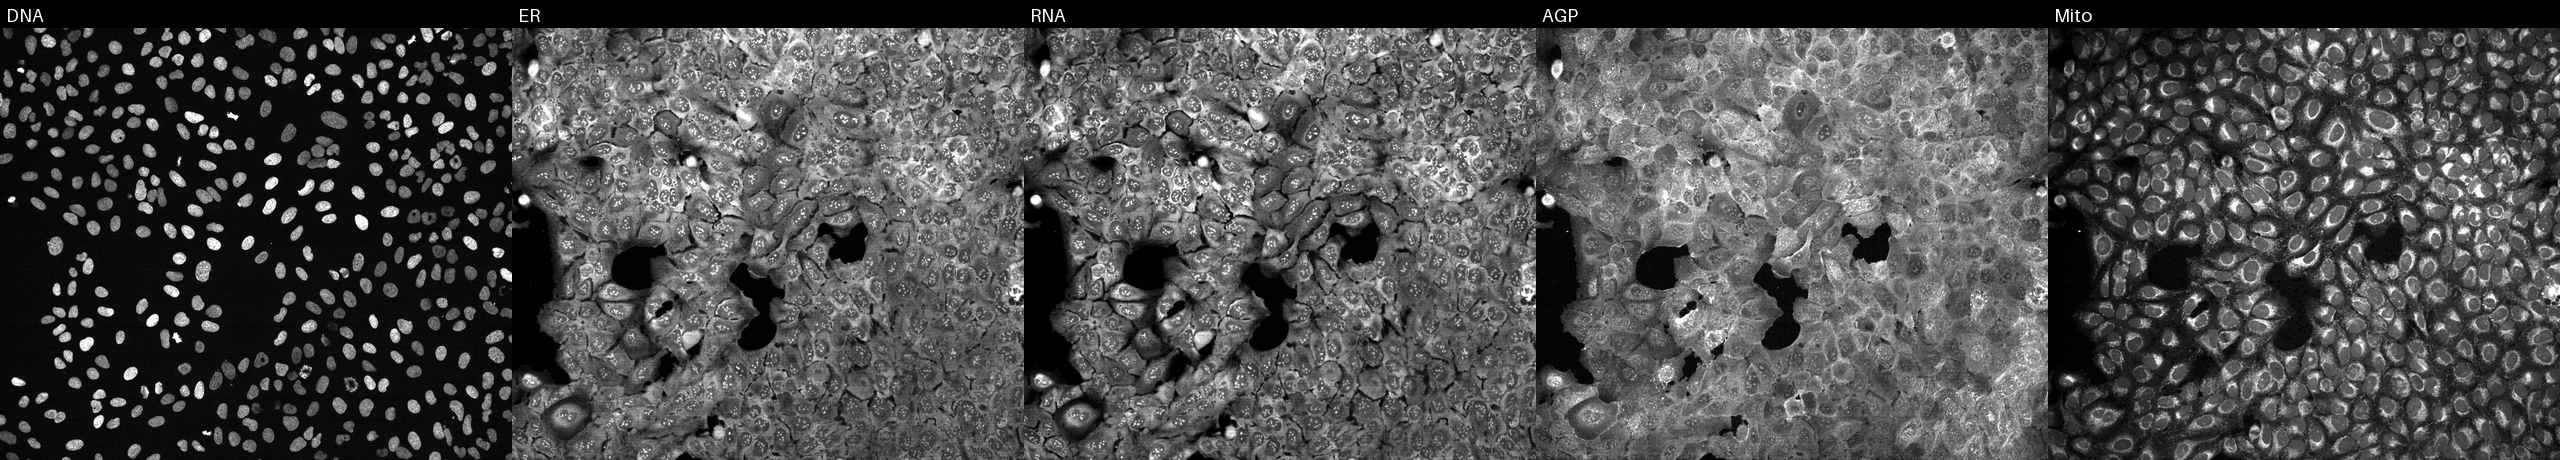
U2OS cells, Cell Painting assay, exposed to the positive-control compound aloxistatin (JUMP id JCP2022_085227). Channels (left→right): DNA (nuclei); ER (endoplasmic reticulum); RNA (nucleoli and cytoplasmic RNA); AGP (actin cytoskeleton, Golgi, and plasma membrane); Mito (mitochondria). Each panel is percentile-stretched 16-bit fluorescence.